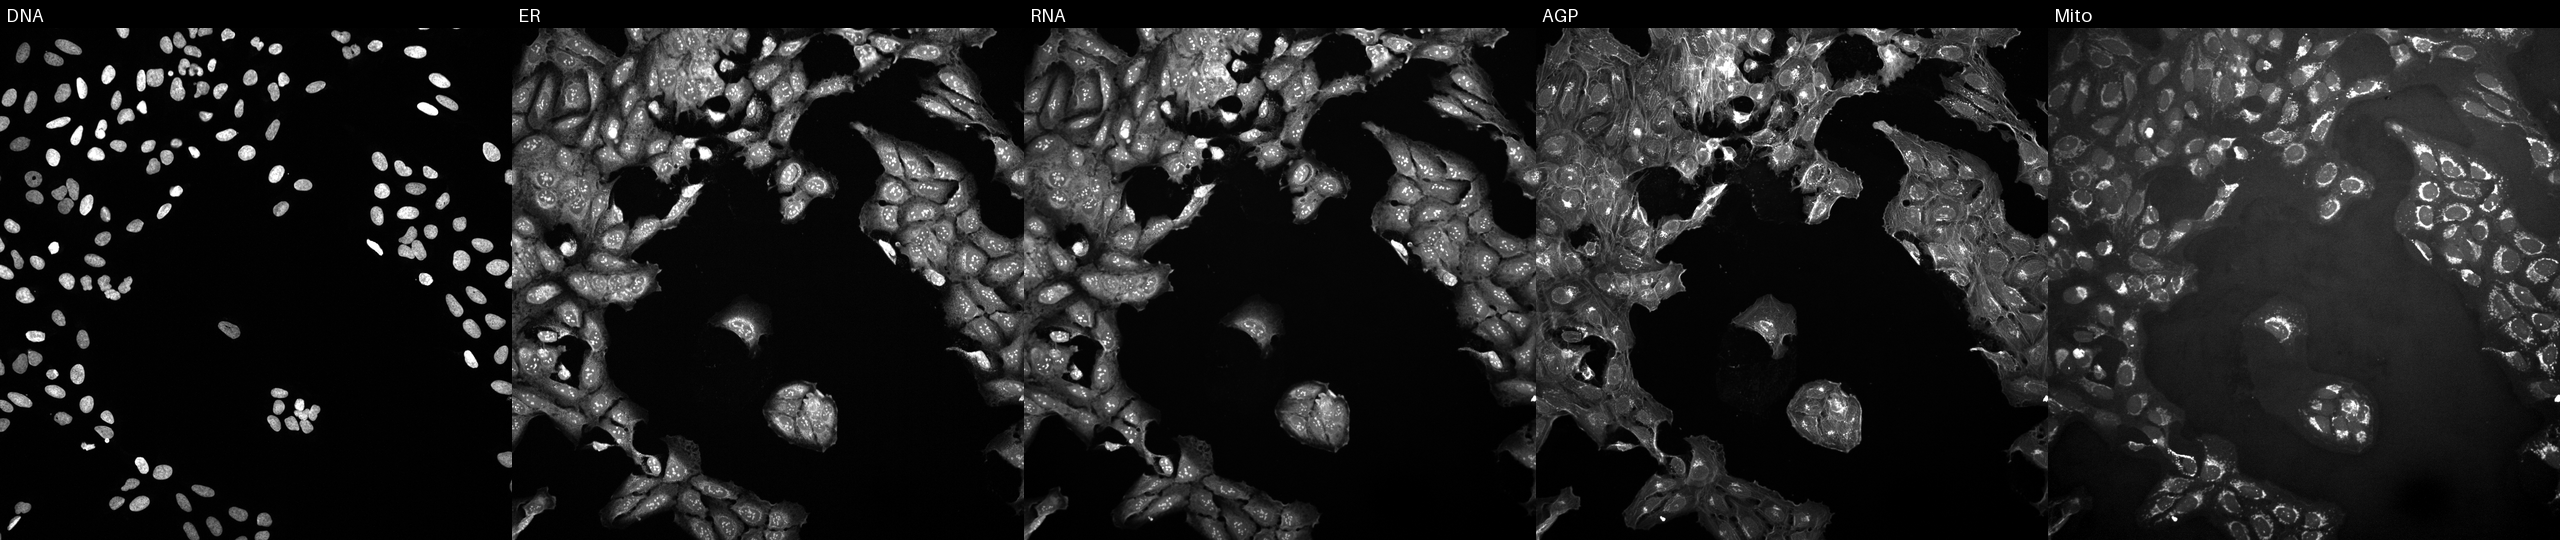
Panels show, left to right, DNA (nuclei); ER (endoplasmic reticulum); RNA (nucleoli and cytoplasmic RNA); AGP (actin cytoskeleton, Golgi, and plasma membrane); Mito (mitochondria). U2OS osteosarcoma cells treated with DMSO vehicle only (negative control) (JUMP id JCP2022_033924). Cell Painting assay, JUMP-CP dataset.